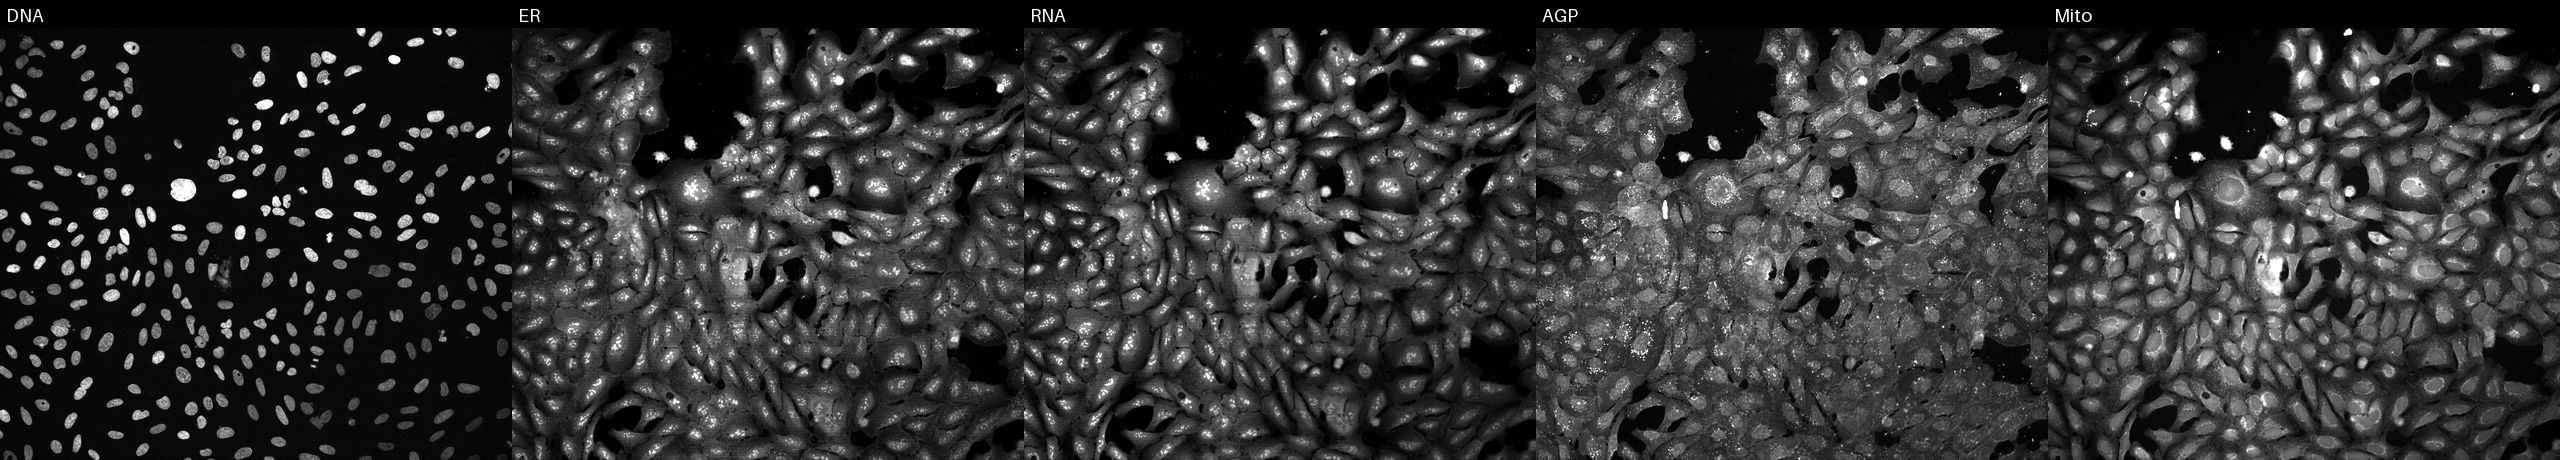
JUMP Cell Painting — CRISPR plate. U2OS cells following CRISPR knockout of PHYHD1 (JUMP id JCP2022_805125). Channels (left→right): DNA (nuclei); ER (endoplasmic reticulum); RNA (nucleoli and cytoplasmic RNA); AGP (actin cytoskeleton, Golgi, and plasma membrane); Mito (mitochondria). Source 13, plate CP-CC9-R1-01, well I18.